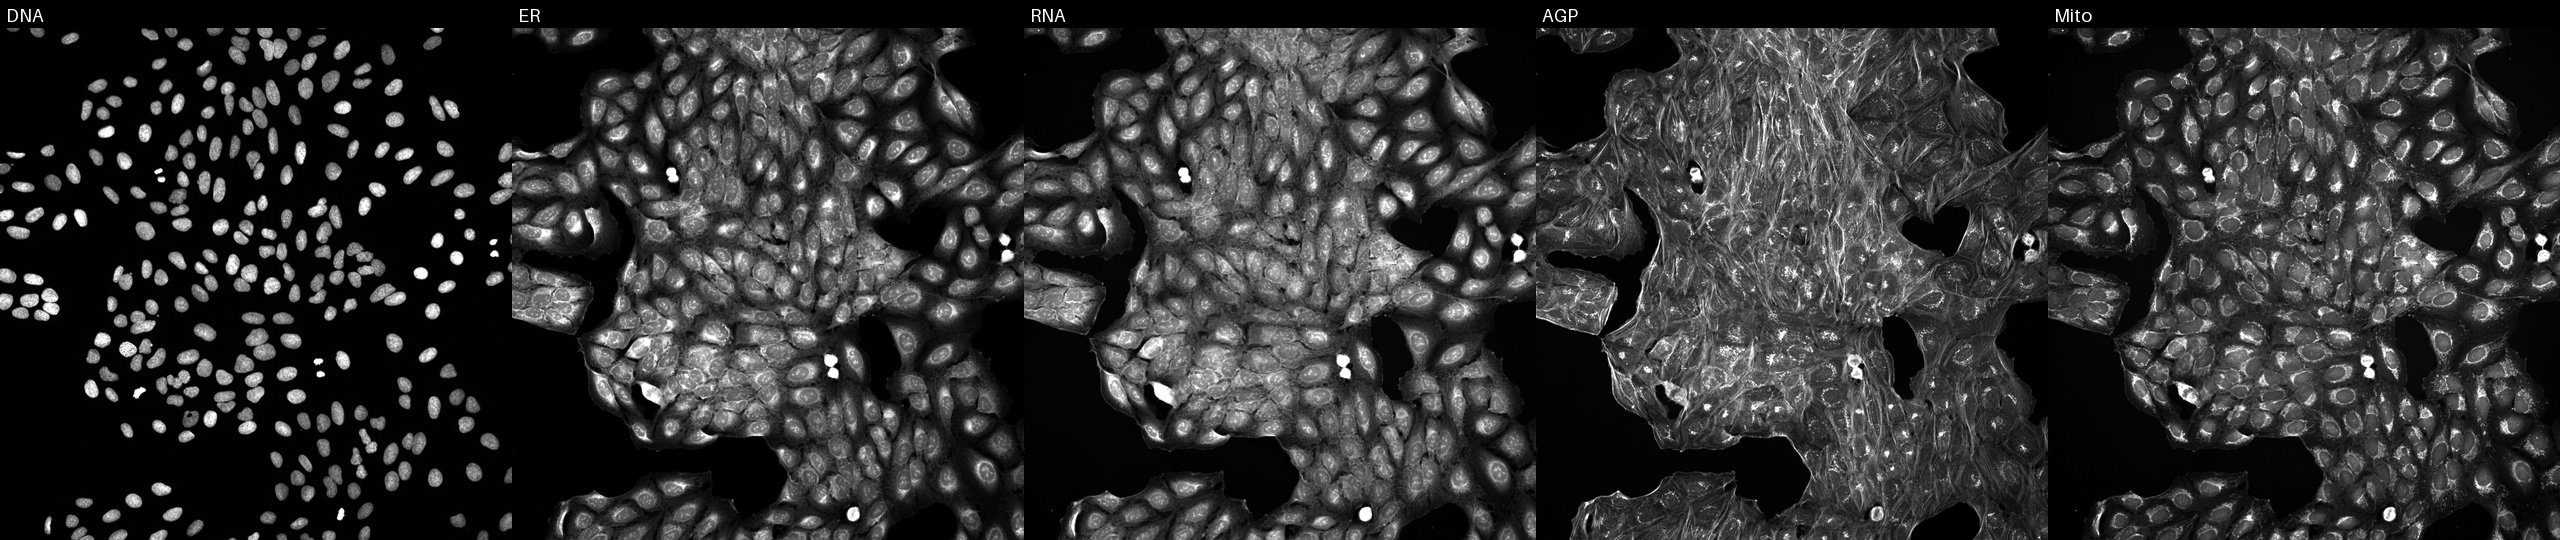
JUMP Cell Painting — TARGET2 plate. U2OS cells treated with a small-molecule compound (JUMP id JCP2022_114322). The five panels, left to right, show DNA, ER, RNA, AGP, and Mito.